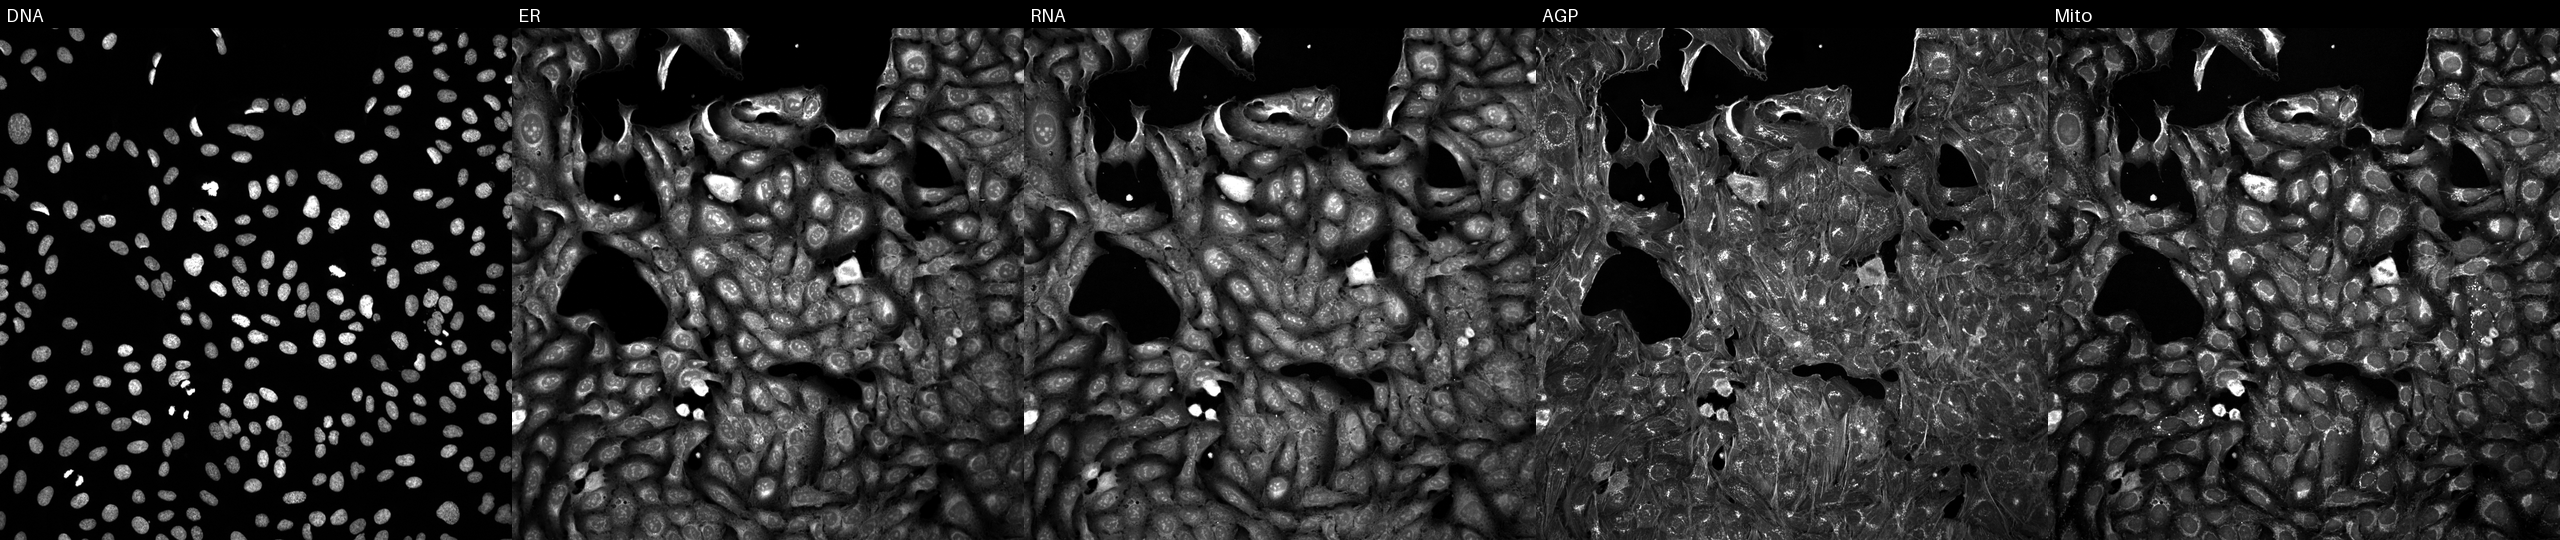
JUMP Cell Painting — TARGET2 plate. U2OS cells perturbed with a small-molecule compound (InChIKey HULPONUAINYLQQ-UHFFFAOYSA-N). Panels show, left to right, Hoechst 33342, concanavalin A, SYTO 14, phalloidin and WGA, MitoTracker.